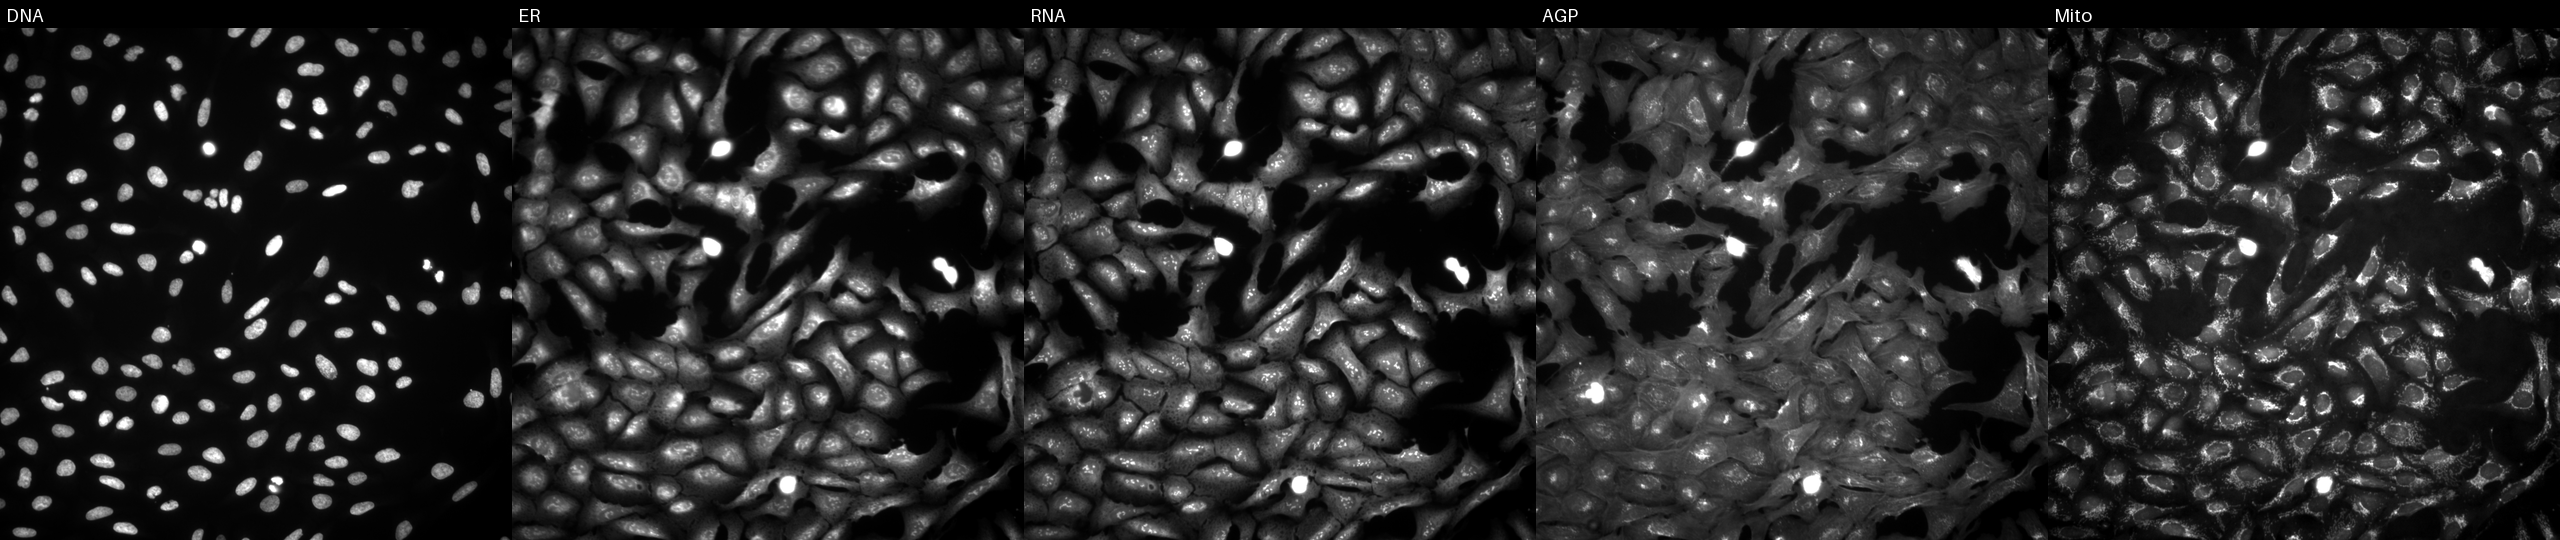
JUMP Cell Painting — ORF plate. U2OS cells with SGMS2 overexpressed (ORF) (JUMP id JCP2022_904807). Panels show, left to right, Hoechst 33342, concanavalin A, SYTO 14, phalloidin and WGA, MitoTracker.